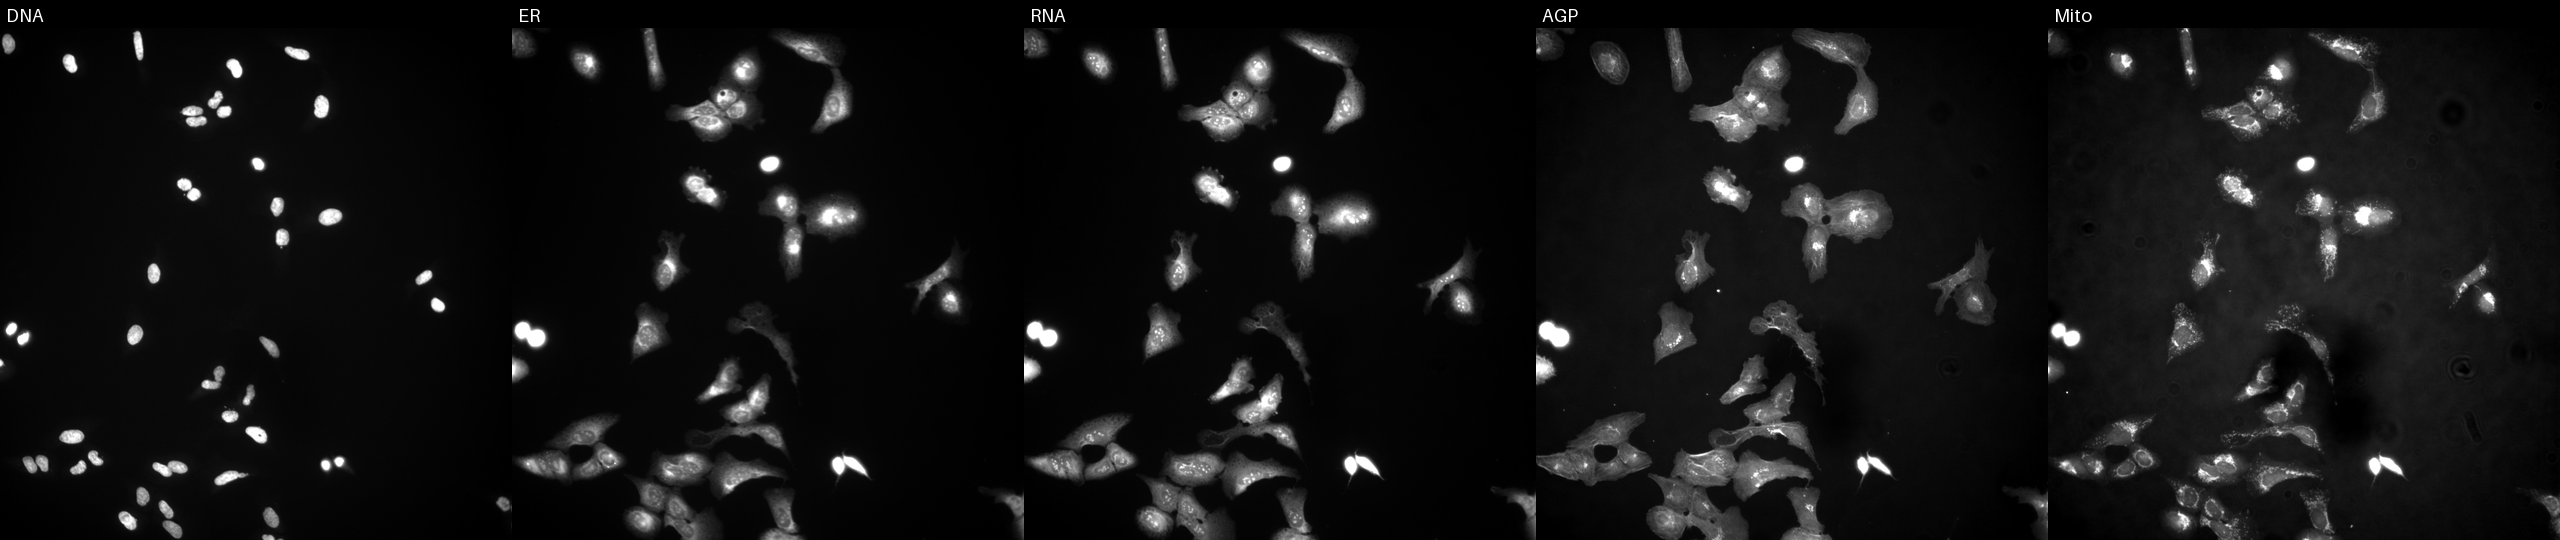
Five-channel Cell Painting image of U2OS cells transduced with an ORF construct for EIF3D (JUMP id JCP2022_901850). Channels (left→right): Hoechst 33342, concanavalin A, SYTO 14, phalloidin and WGA, MitoTracker. Source 4, plate BR00124790, well P14.